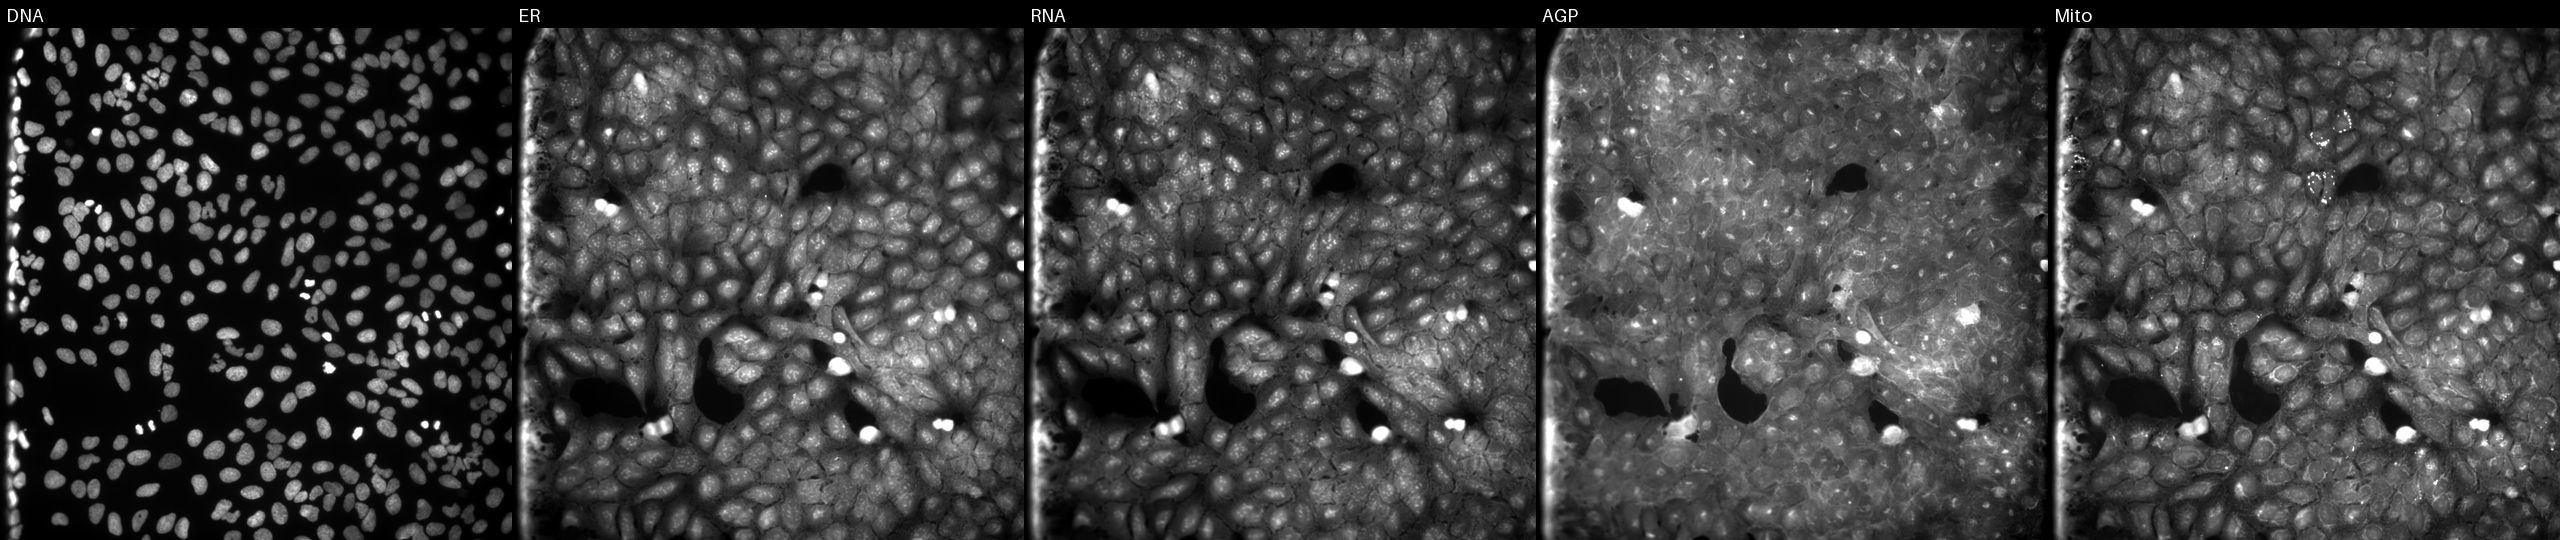
This image strip shows the five Cell Painting channels for a single field of U2OS cells treated with a small-molecule compound (InChIKey LBQCUXUTTHIVQP-UHFFFAOYSA-N). From left to right: DNA (nuclei); ER (endoplasmic reticulum); RNA (nucleoli and cytoplasmic RNA); AGP (actin cytoskeleton, Golgi, and plasma membrane); Mito (mitochondria).